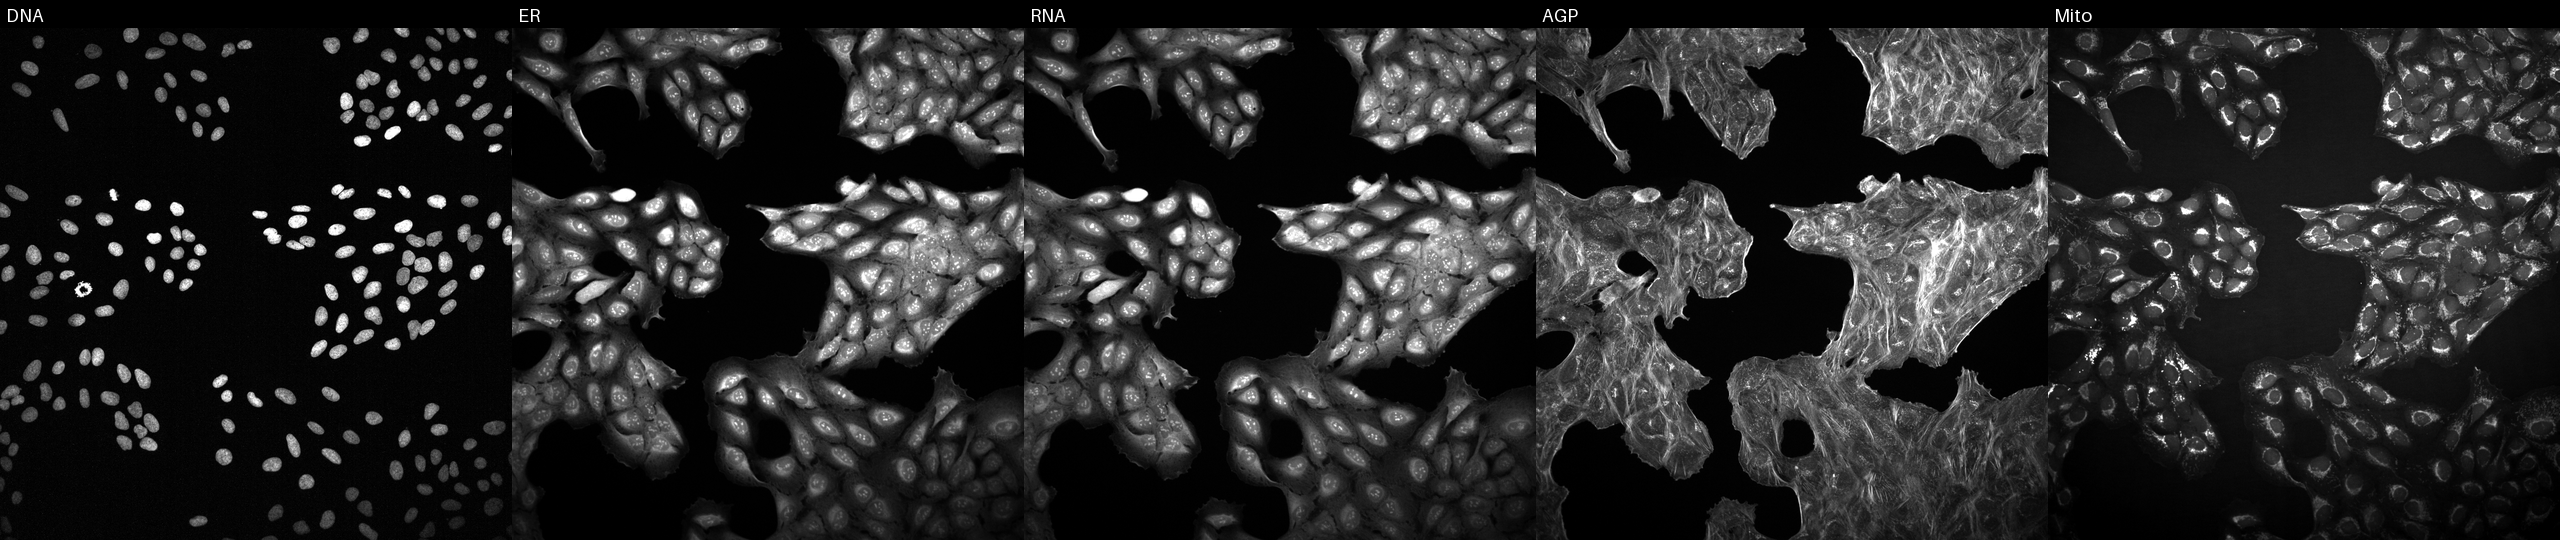
High-content fluorescence microscopy (Cell Painting). Cell line: U2OS. Perturbation: exposed to DMSO alone as a negative control. From left to right: Hoechst 33342, concanavalin A, SYTO 14, phalloidin and WGA, MitoTracker. Source 2, plate 1053601756, well A02.